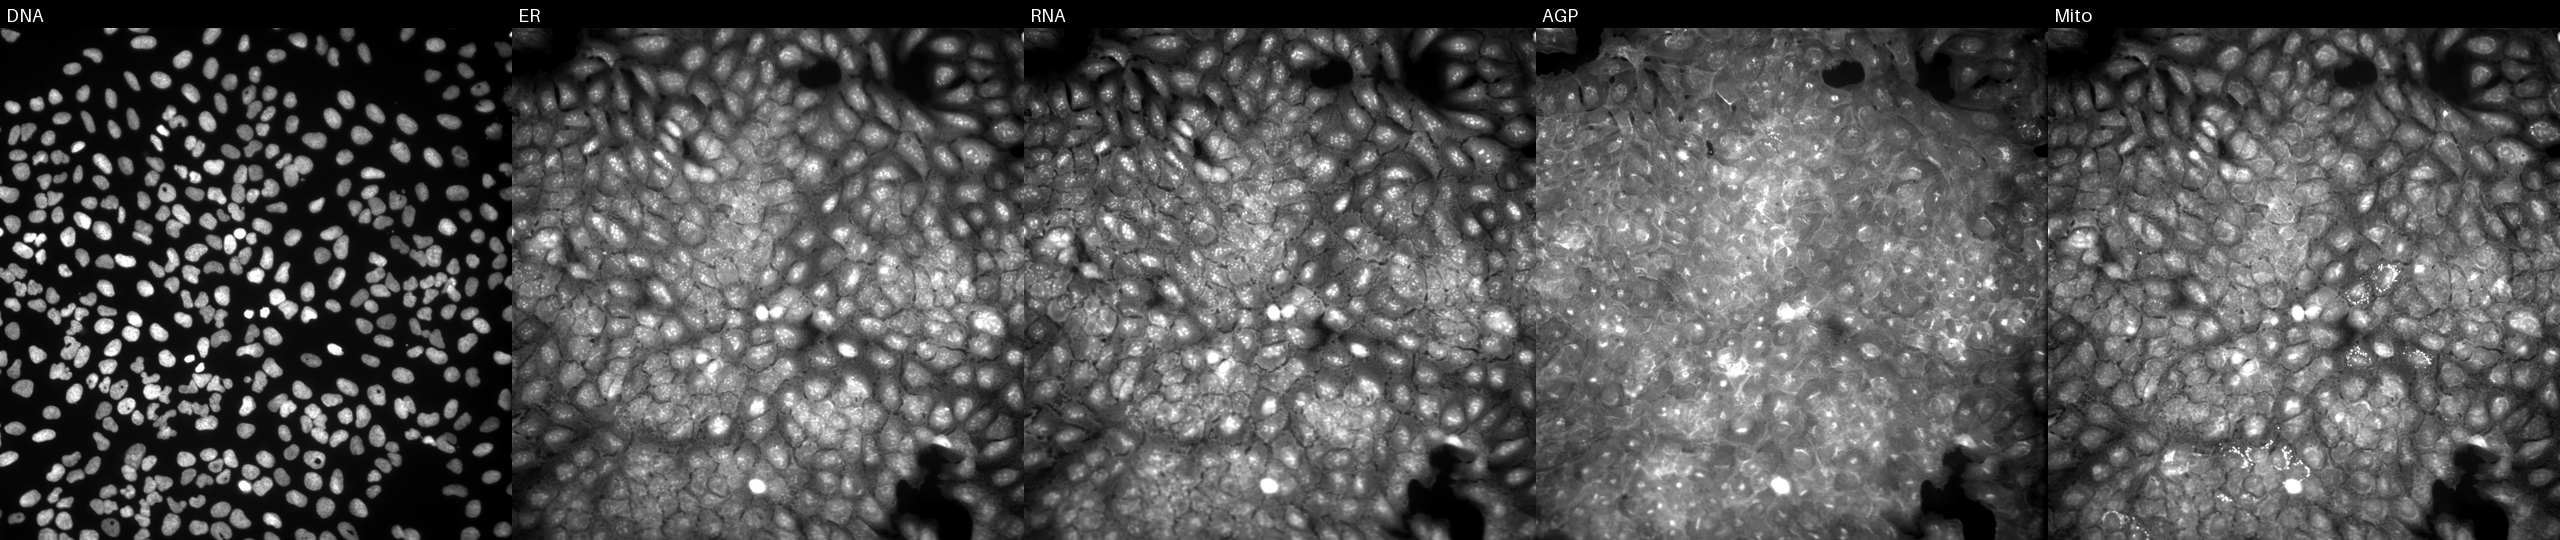
Five-channel Cell Painting image of U2OS cells treated with a small-molecule compound (InChIKey BSNPBSNWKULNJU-UHFFFAOYSA-N) (JUMP id JCP2022_008384). Panels show, left to right, Hoechst 33342, concanavalin A, SYTO 14, phalloidin and WGA, MitoTracker.